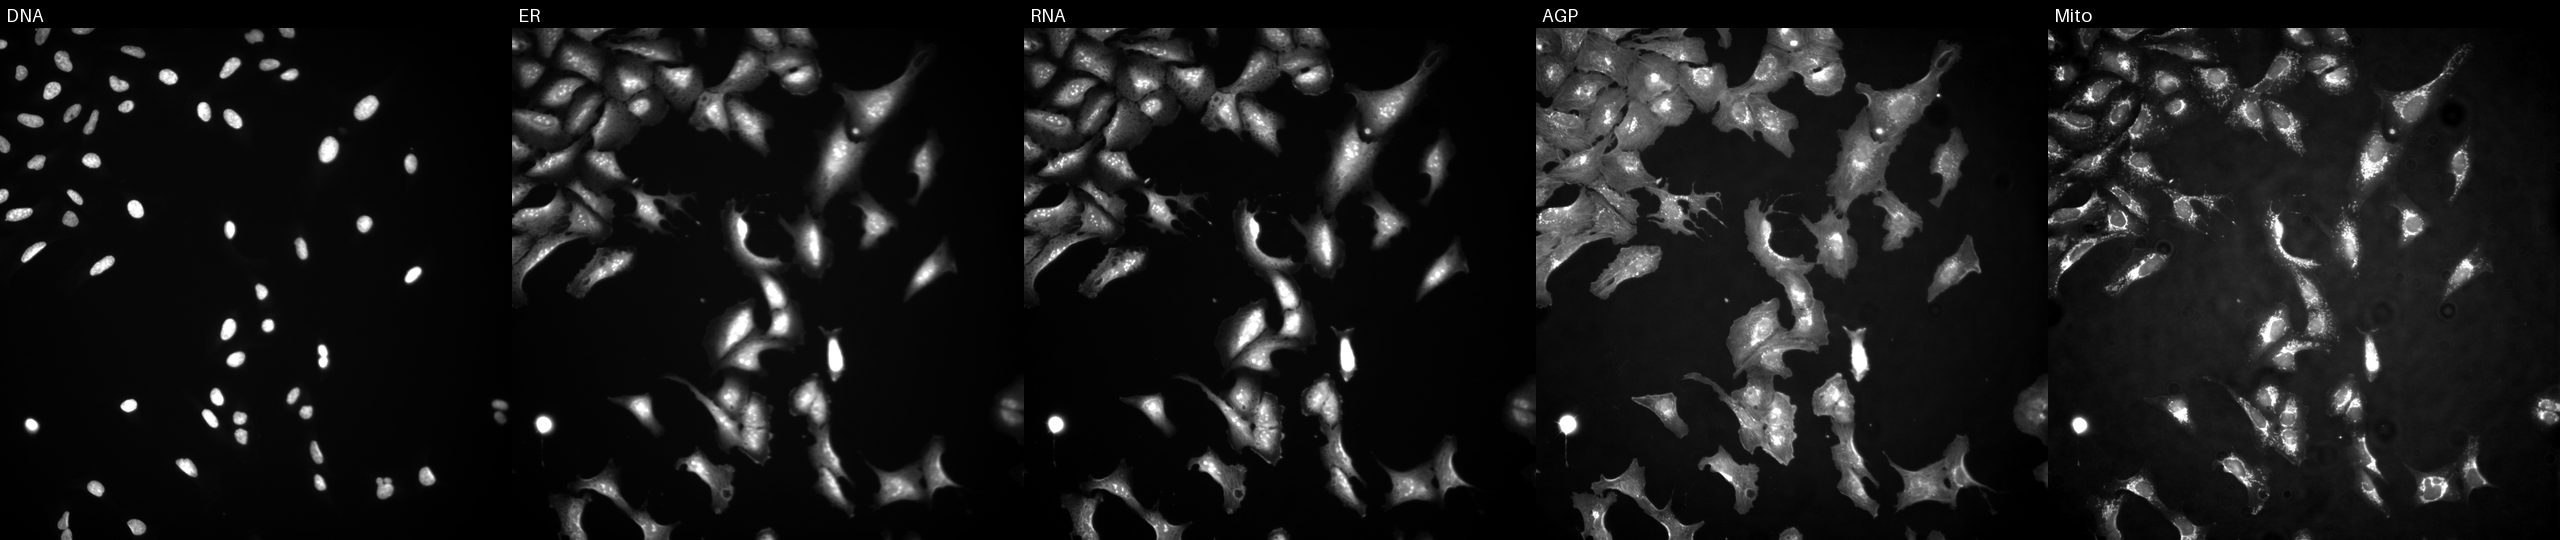
U2OS cells, Cell Painting assay, with SNF8 overexpressed (ORF) (JUMP id JCP2022_910830). From left to right: DNA (nuclei); ER (endoplasmic reticulum); RNA (nucleoli and cytoplasmic RNA); AGP (actin cytoskeleton, Golgi, and plasma membrane); Mito (mitochondria). Each panel is percentile-stretched 16-bit fluorescence.